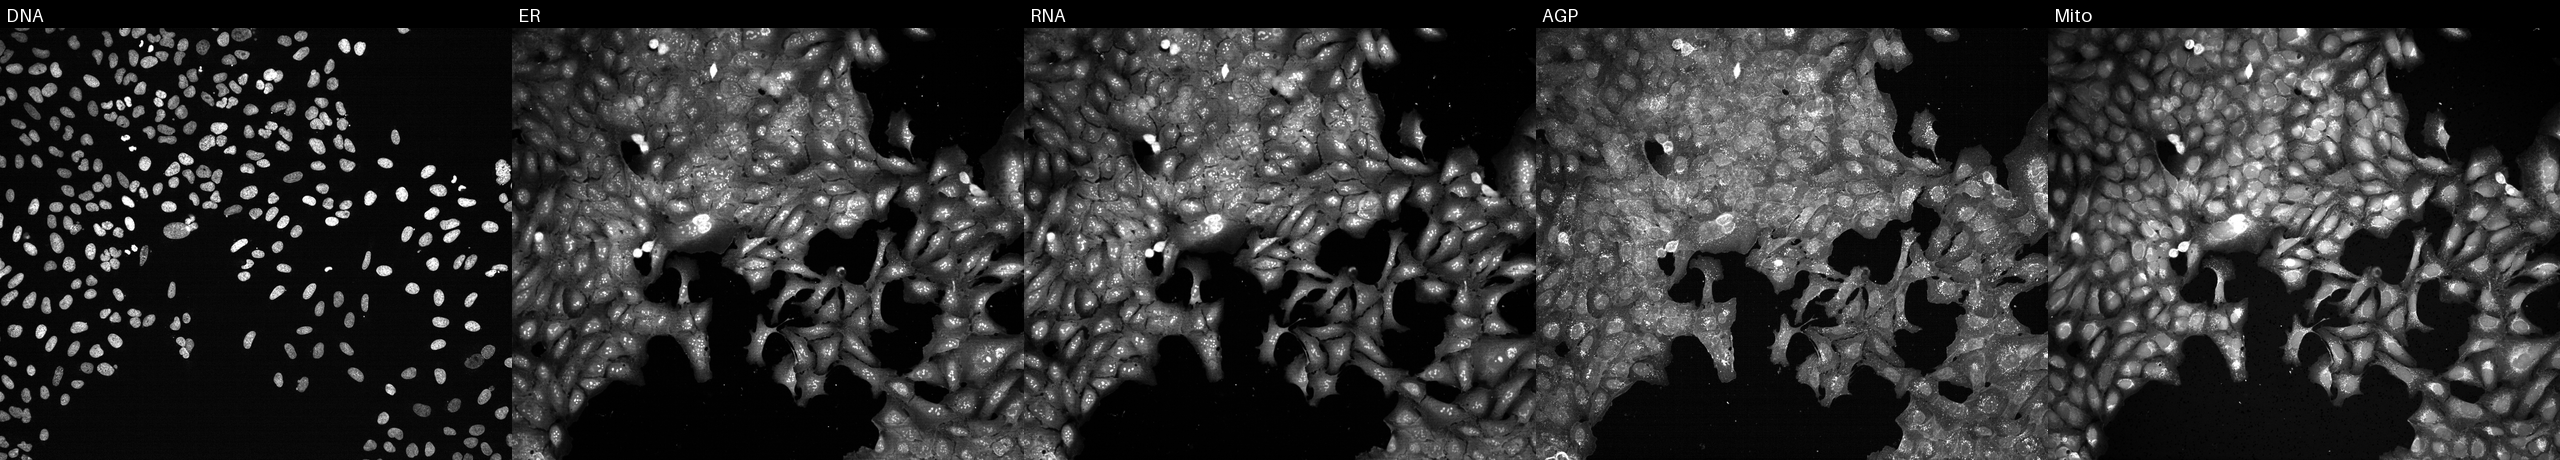
The five panels, left to right, show Hoechst 33342, concanavalin A, SYTO 14, phalloidin and WGA, MitoTracker. U2OS osteosarcoma cells with GPD2 knocked out by CRISPR. Cell Painting assay, JUMP-CP dataset.